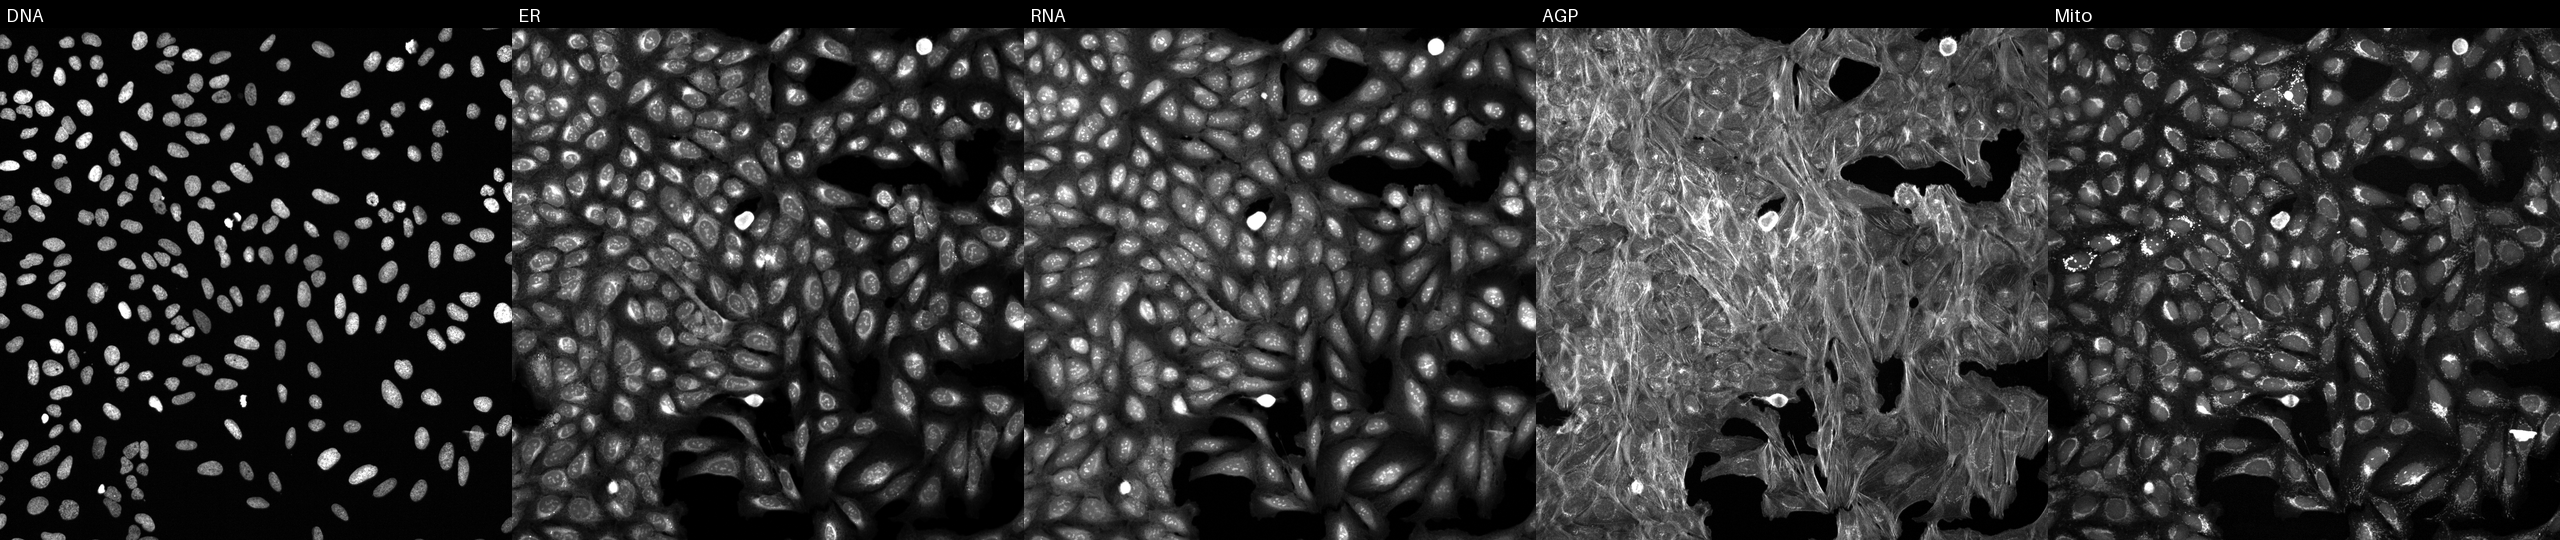
U2OS cells, Cell Painting assay, perturbed with a small-molecule compound (InChIKey PCVPYBBNULOHQP-UHFFFAOYSA-N). Channels (left→right): DNA (nuclei); ER (endoplasmic reticulum); RNA (nucleoli and cytoplasmic RNA); AGP (actin cytoskeleton, Golgi, and plasma membrane); Mito (mitochondria). Each panel is percentile-stretched 16-bit fluorescence.